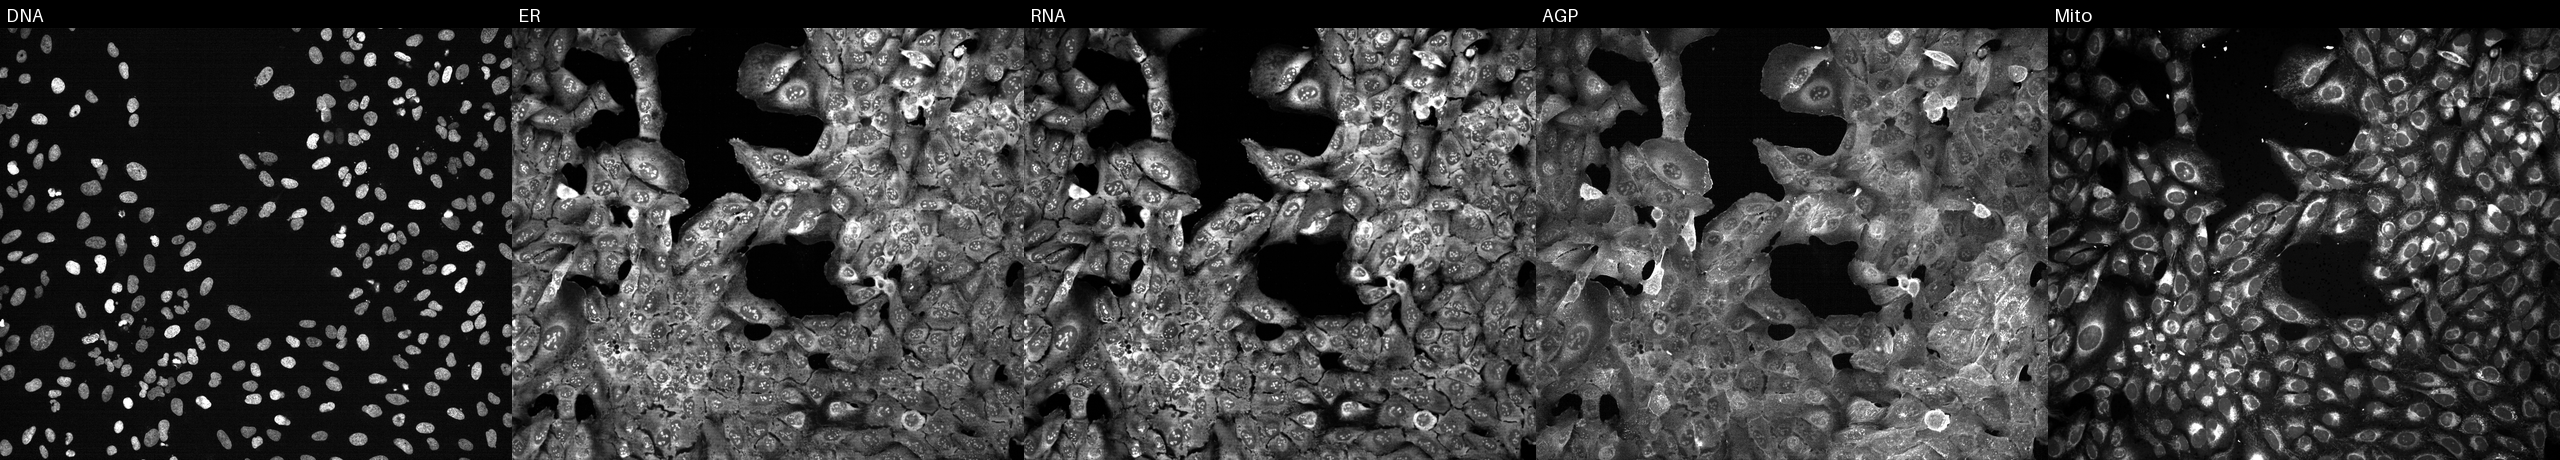
From left to right: DNA (nuclei); ER (endoplasmic reticulum); RNA (nucleoli and cytoplasmic RNA); AGP (actin cytoskeleton, Golgi, and plasma membrane); Mito (mitochondria). U2OS osteosarcoma cells CRISPR-edited to disrupt ATP1A3. Cell Painting assay, JUMP-CP dataset.